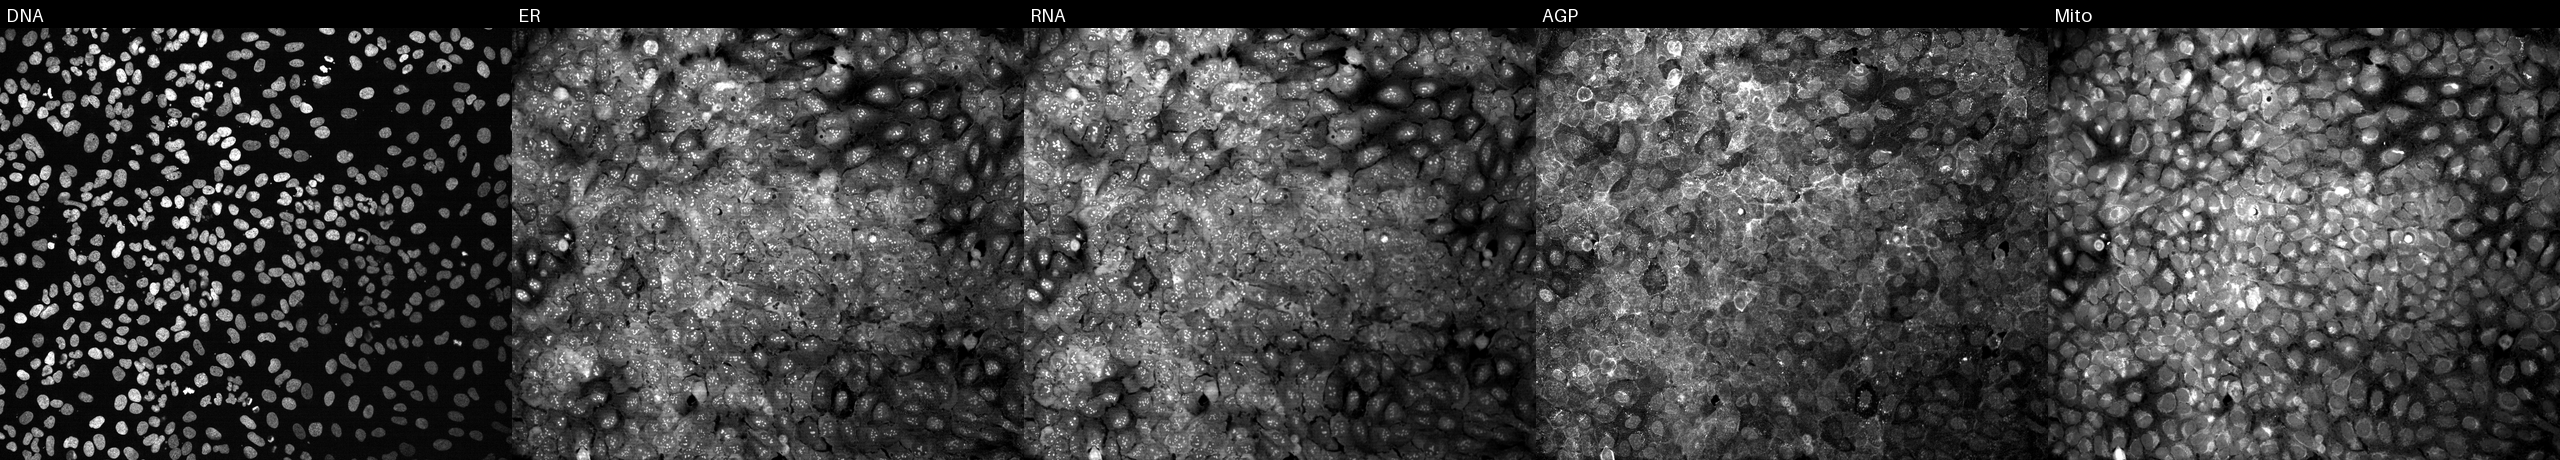
This image strip shows the five Cell Painting channels for a single field of U2OS cells with IL11RA knocked out by CRISPR (JUMP id JCP2022_803364). The five panels, left to right, show DNA, ER, RNA, AGP, and Mito. Source 13, plate CP-CC9-R1-01, well D22.